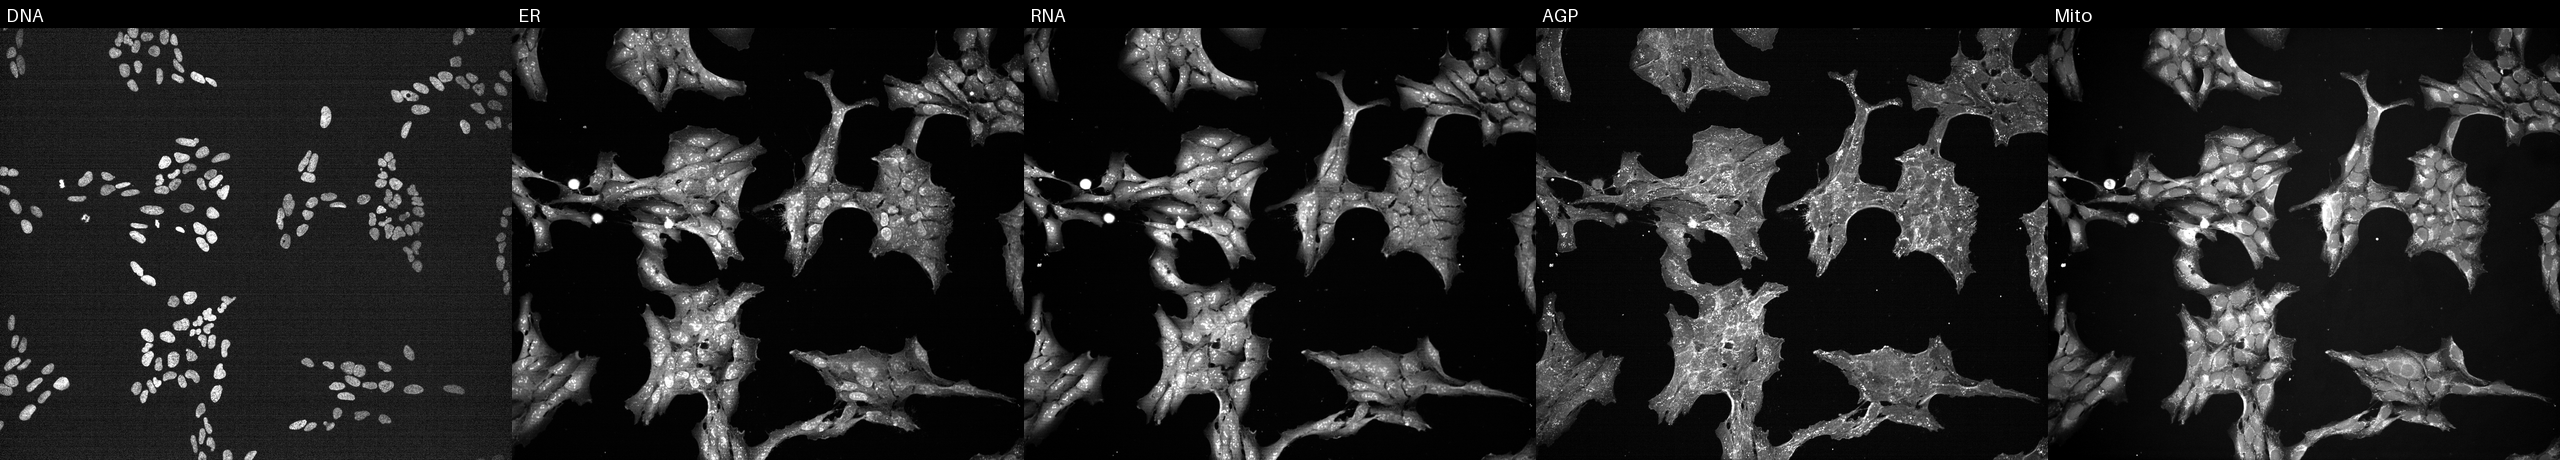
JUMP Cell Painting — TARGET2 plate. U2OS cells exposed to a small-molecule compound (InChIKey CDMGBJANTYXAIV-UHFFFAOYSA-N) (JUMP id JCP2022_010404). Channels (left→right): DNA, ER, RNA, AGP, and Mito.